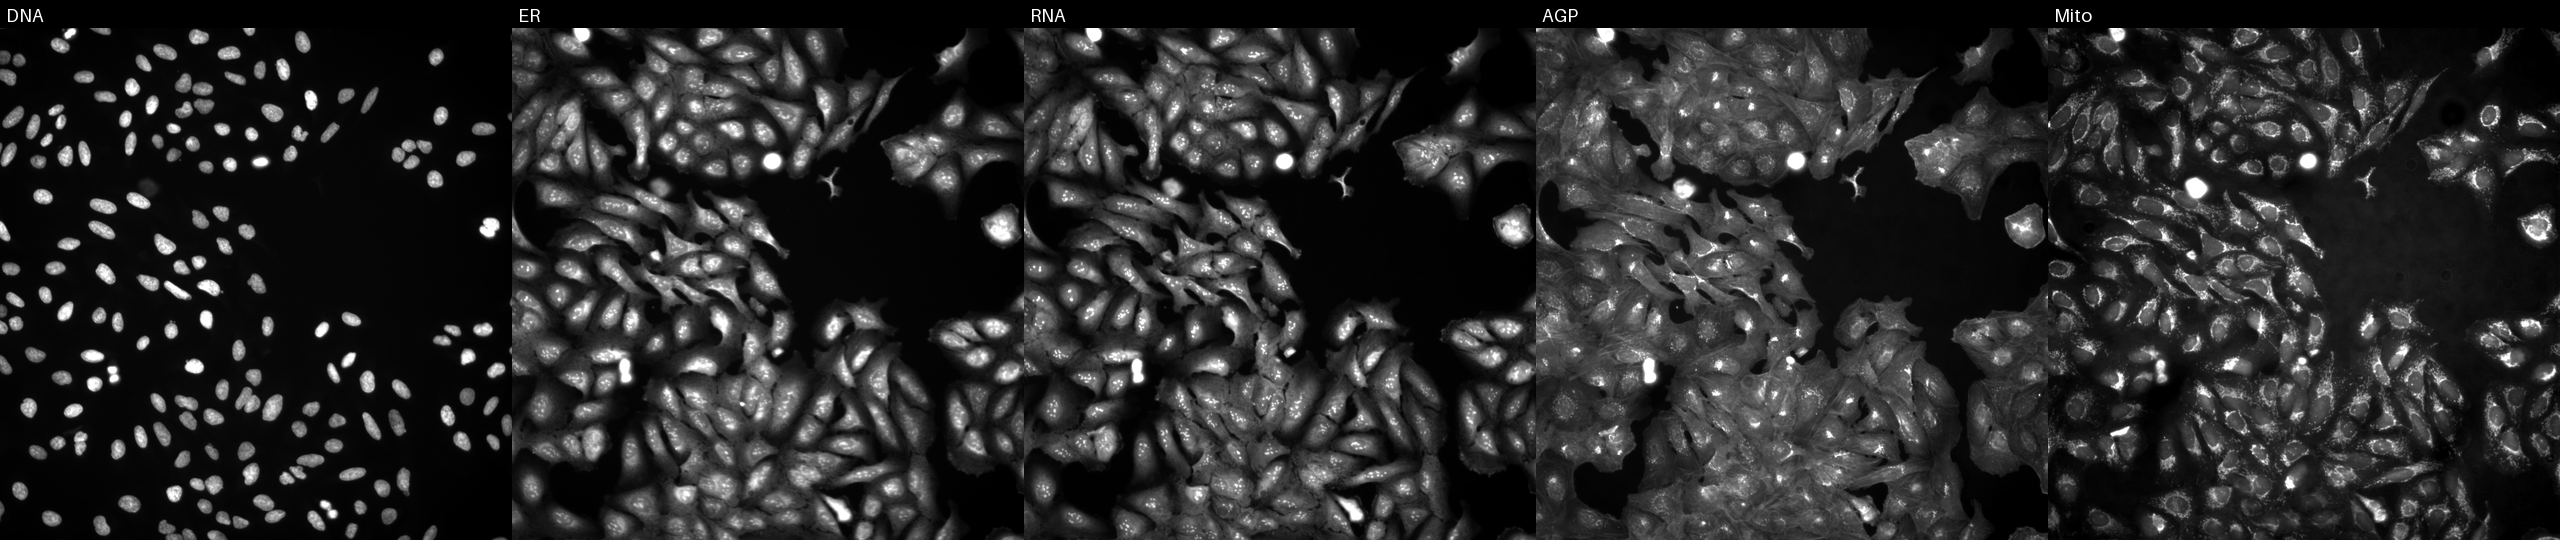
High-content fluorescence microscopy (Cell Painting). Cell line: U2OS. Perturbation: untreated (empty-well control) (JUMP id JCP2022_999999). From left to right: DNA, ER, RNA, AGP, and Mito.